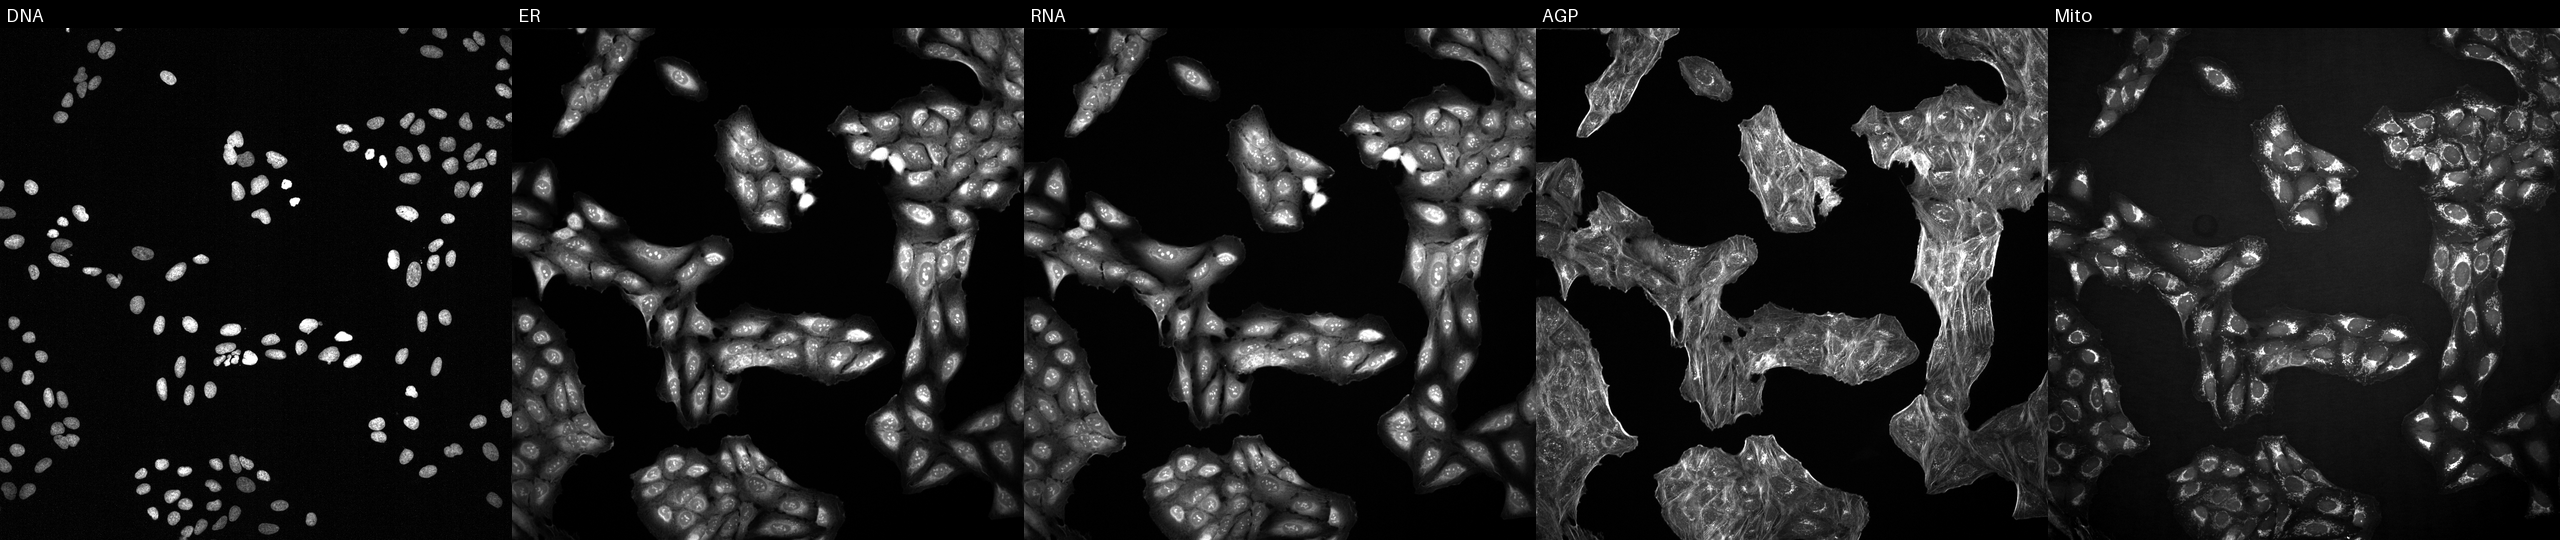
U2OS cells, Cell Painting assay, treated with DMSO vehicle only (negative control). From left to right: DNA (nuclei); ER (endoplasmic reticulum); RNA (nucleoli and cytoplasmic RNA); AGP (actin cytoskeleton, Golgi, and plasma membrane); Mito (mitochondria). Each panel is percentile-stretched 16-bit fluorescence.